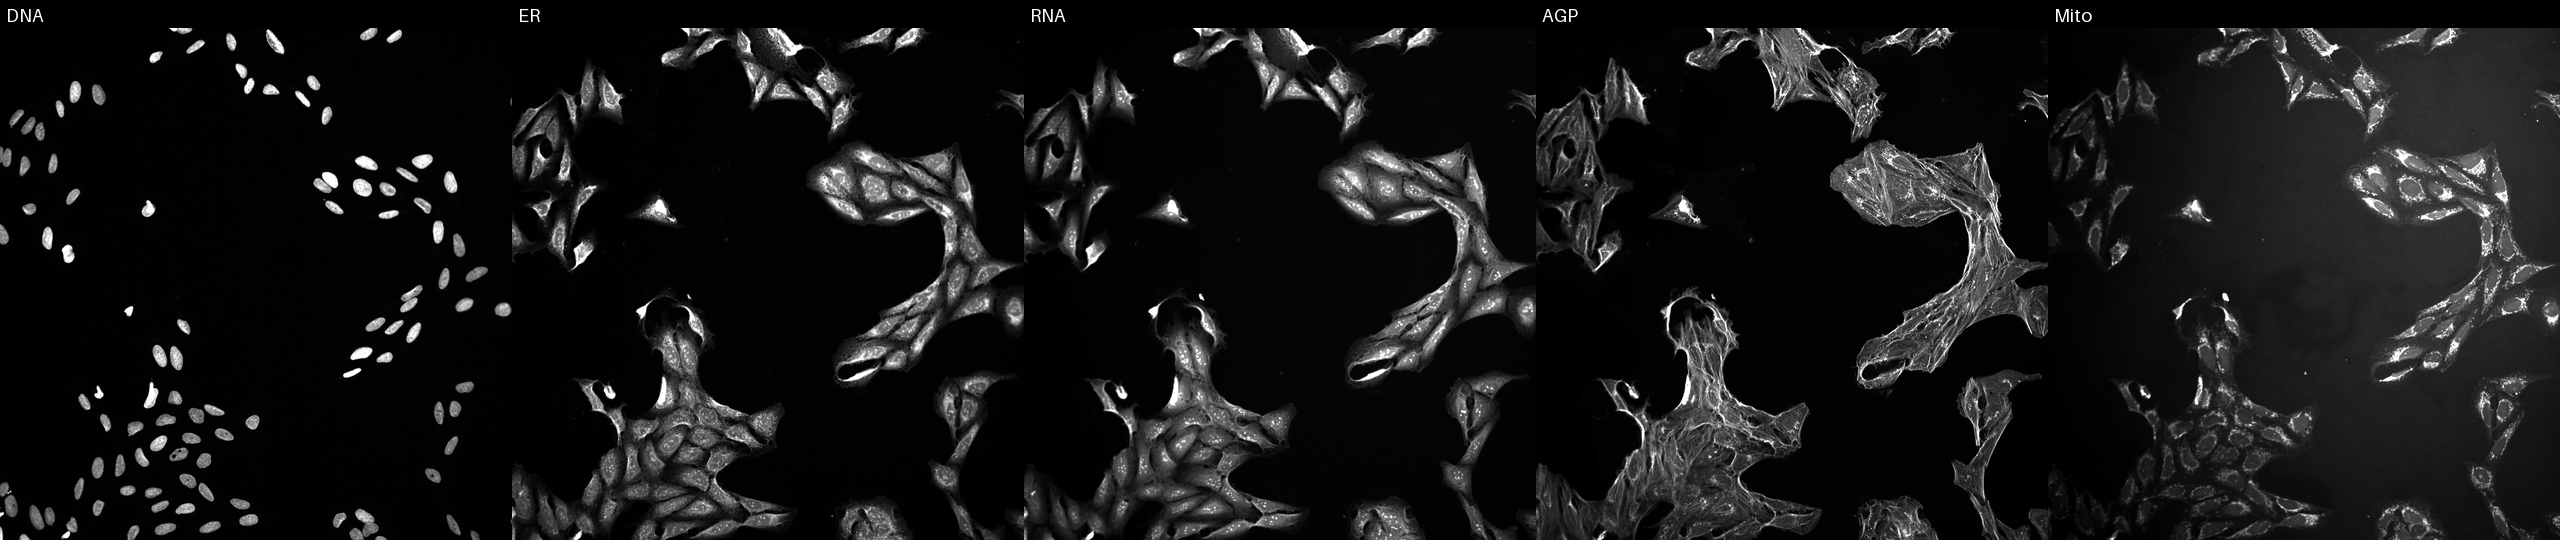
Panels show, left to right, DNA (nuclei); ER (endoplasmic reticulum); RNA (nucleoli and cytoplasmic RNA); AGP (actin cytoskeleton, Golgi, and plasma membrane); Mito (mitochondria). U2OS osteosarcoma cells exposed to a small-molecule compound [SMILES: N=c1[nH]cnc2c1c(-c1cccc(OCc3ccccc3)c1)cn2C1CC(CN2CCC2)C1]. Cell Painting assay, JUMP-CP dataset. Source 10, plate Dest210727-153003, well G21.